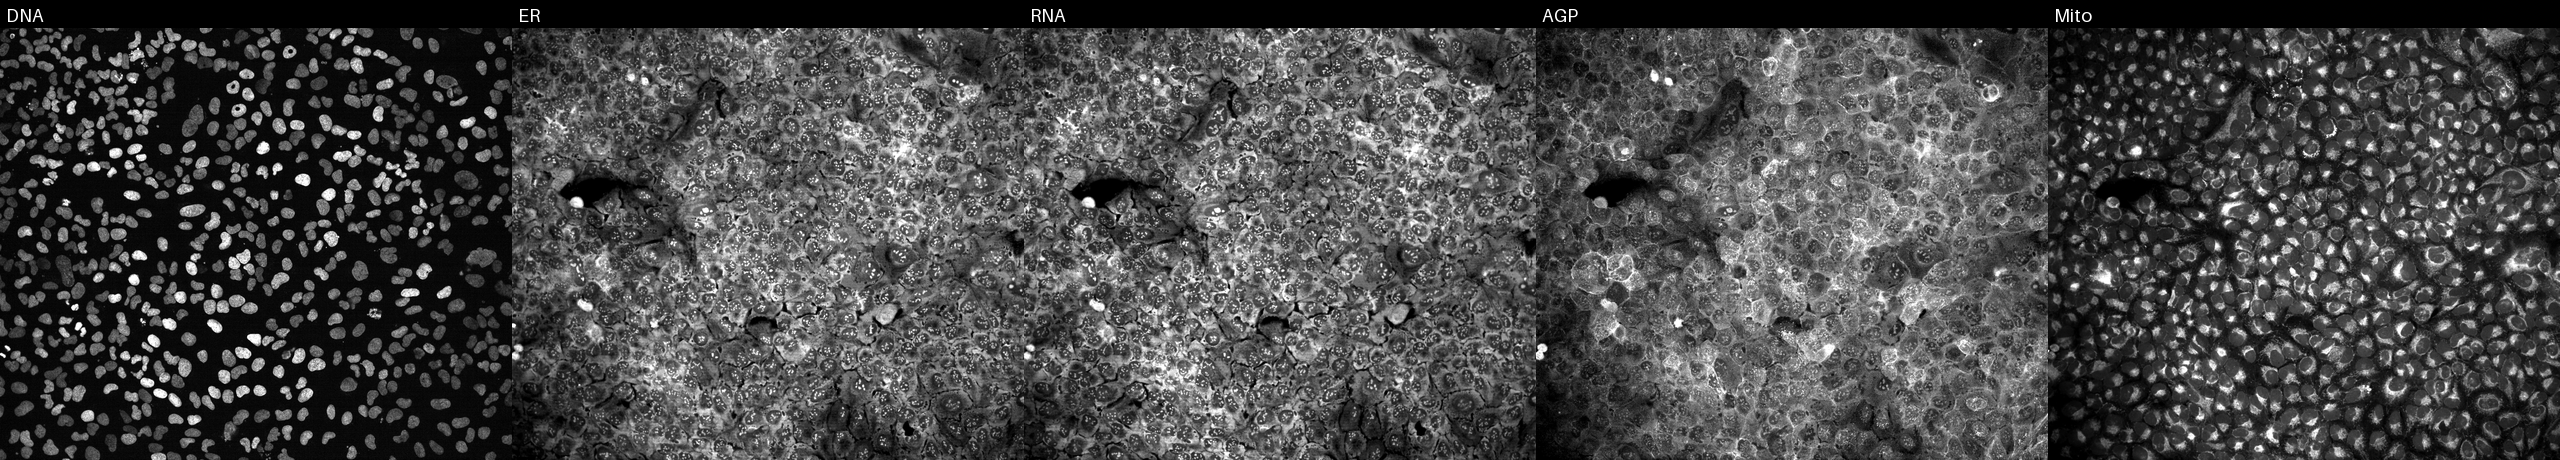
Five-channel Cell Painting image of U2OS cells with IL7R knocked out by CRISPR. Channels (left→right): DNA, ER, RNA, AGP, and Mito. Source 13, plate CP-CC9-R4-04, well K21.